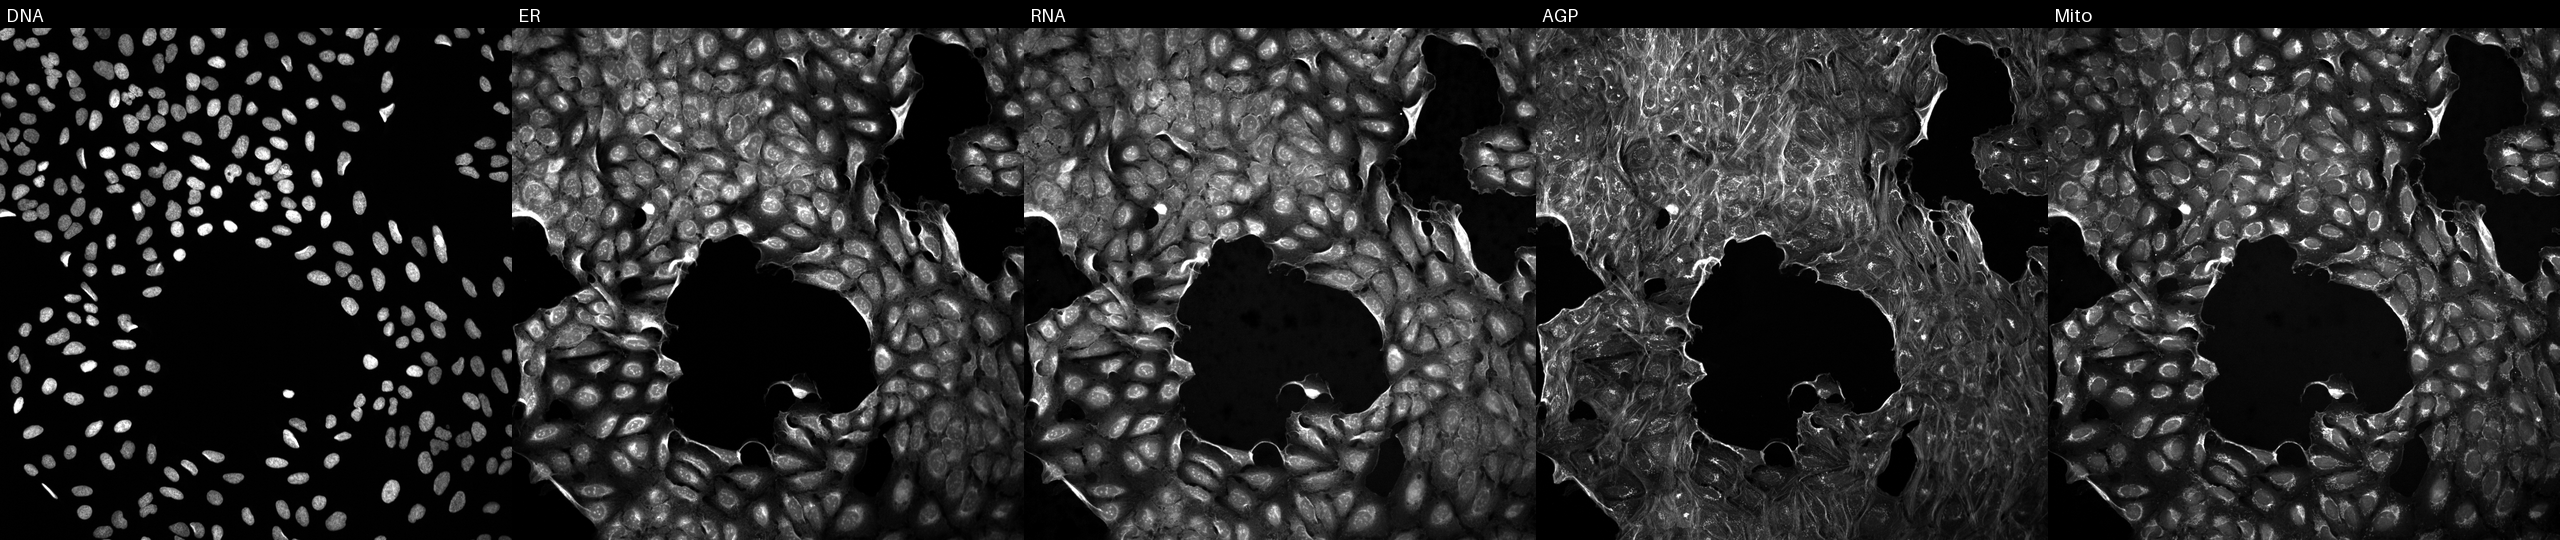
High-content fluorescence microscopy (Cell Painting). Cell line: U2OS. Perturbation: perturbed with a small-molecule compound (InChIKey SZBGQDXLNMELTB-UHFFFAOYSA-N). Panels show, left to right, DNA (nuclei); ER (endoplasmic reticulum); RNA (nucleoli and cytoplasmic RNA); AGP (actin cytoskeleton, Golgi, and plasma membrane); Mito (mitochondria). Source 5, plate ACPJUM012, well N22.